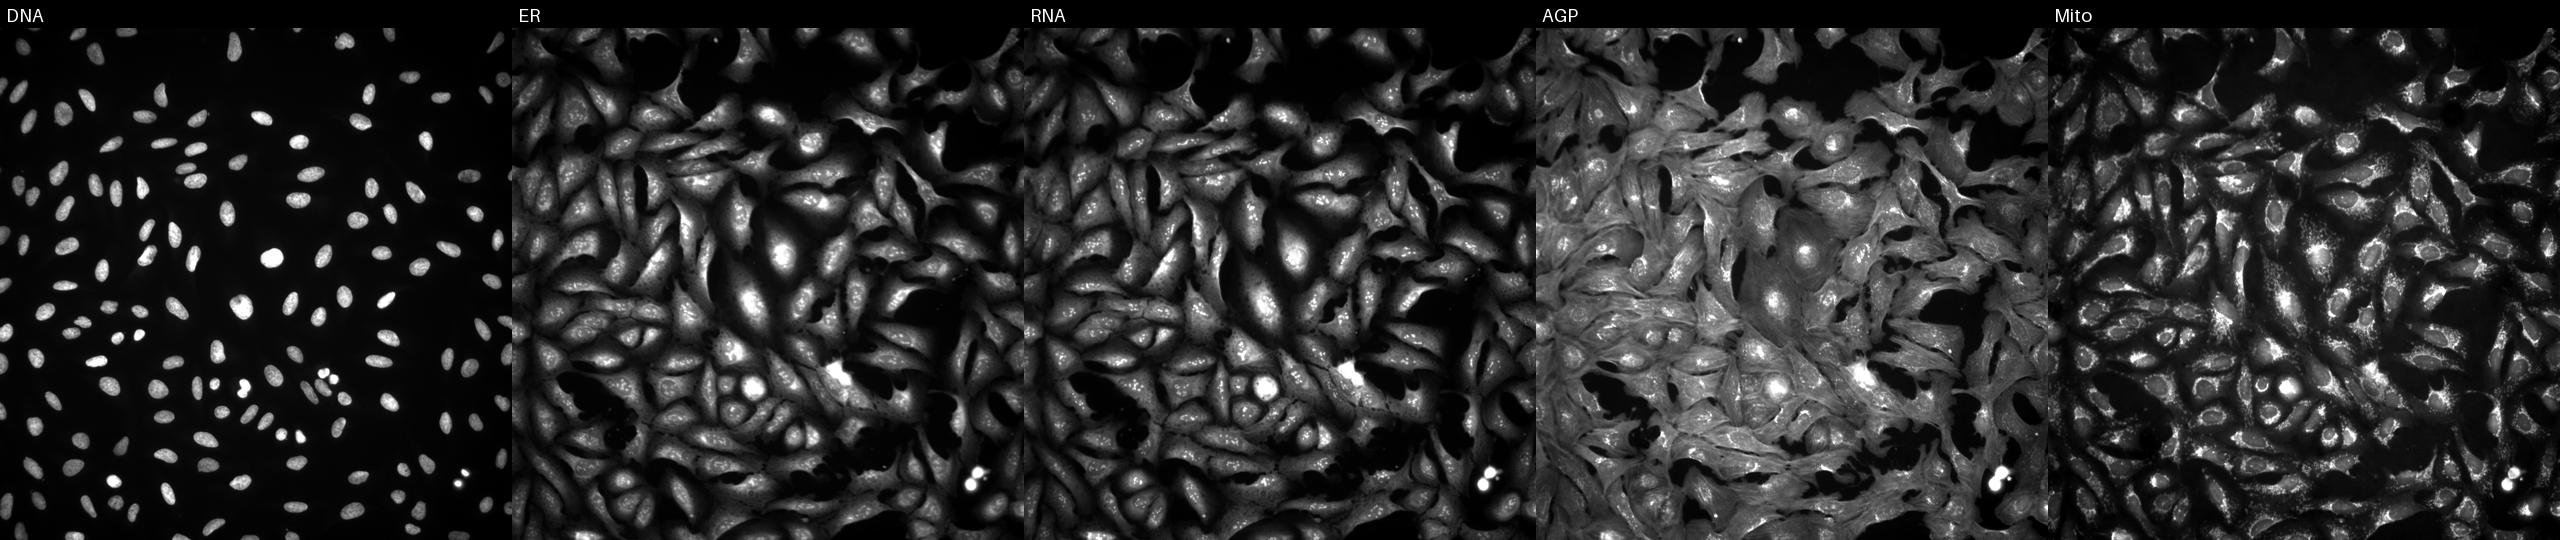
This image strip shows the five Cell Painting channels for a single field of U2OS cells with PSMA6 overexpressed (ORF). From left to right: Hoechst 33342, concanavalin A, SYTO 14, phalloidin and WGA, MitoTracker. Source 4, plate BR00124784, well P16.